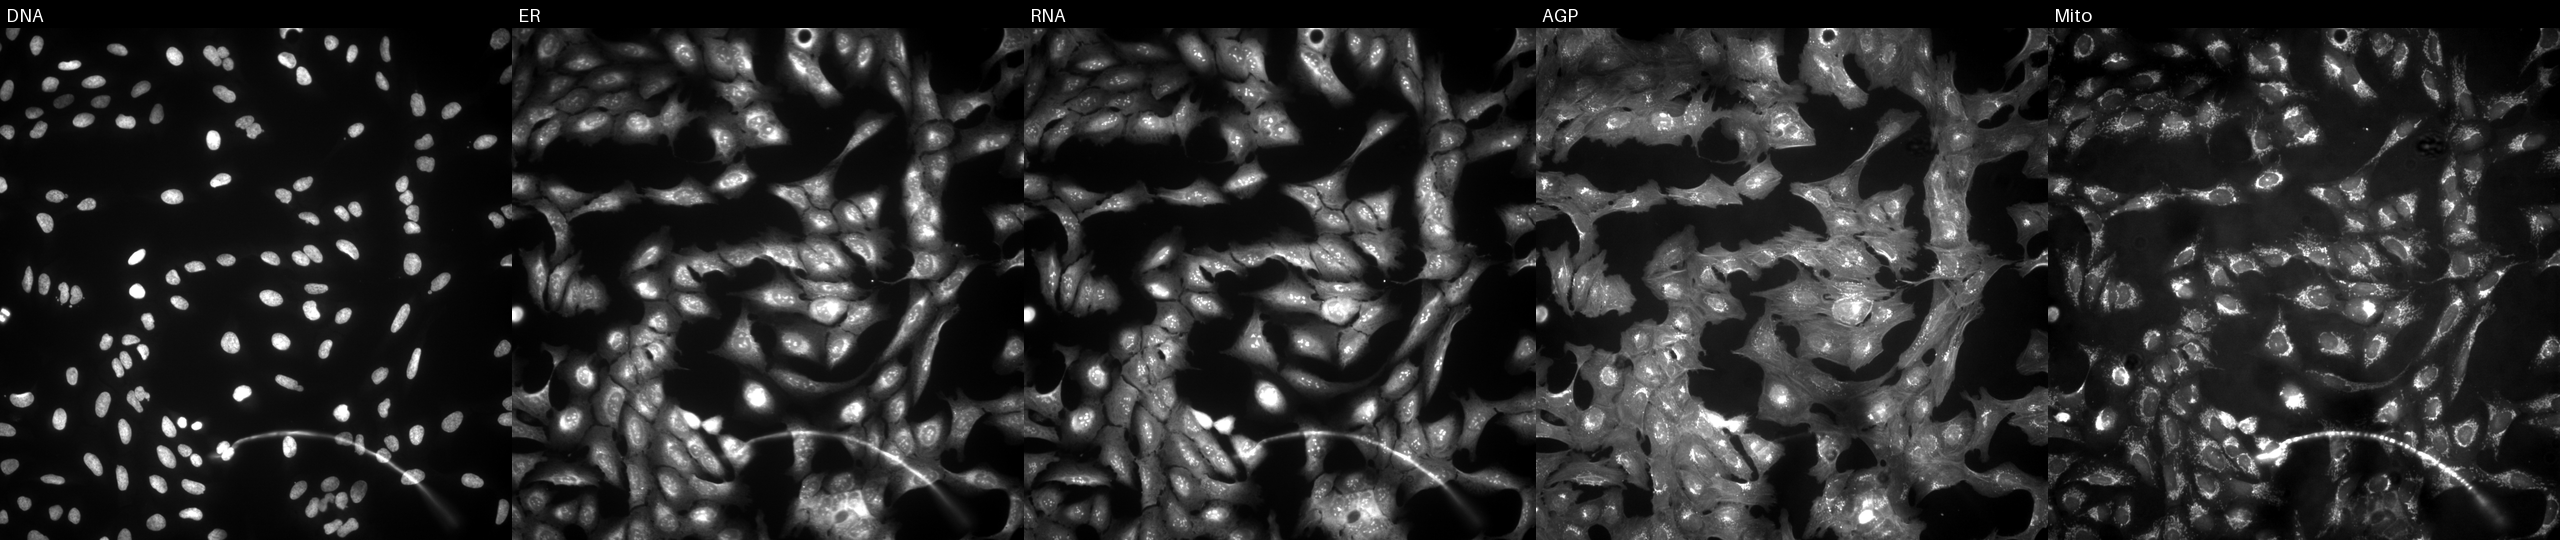
This image strip shows the five Cell Painting channels for a single field of U2OS cells transduced with an ORF construct for CHN1. Channels (left→right): Hoechst 33342, concanavalin A, SYTO 14, phalloidin and WGA, MitoTracker.